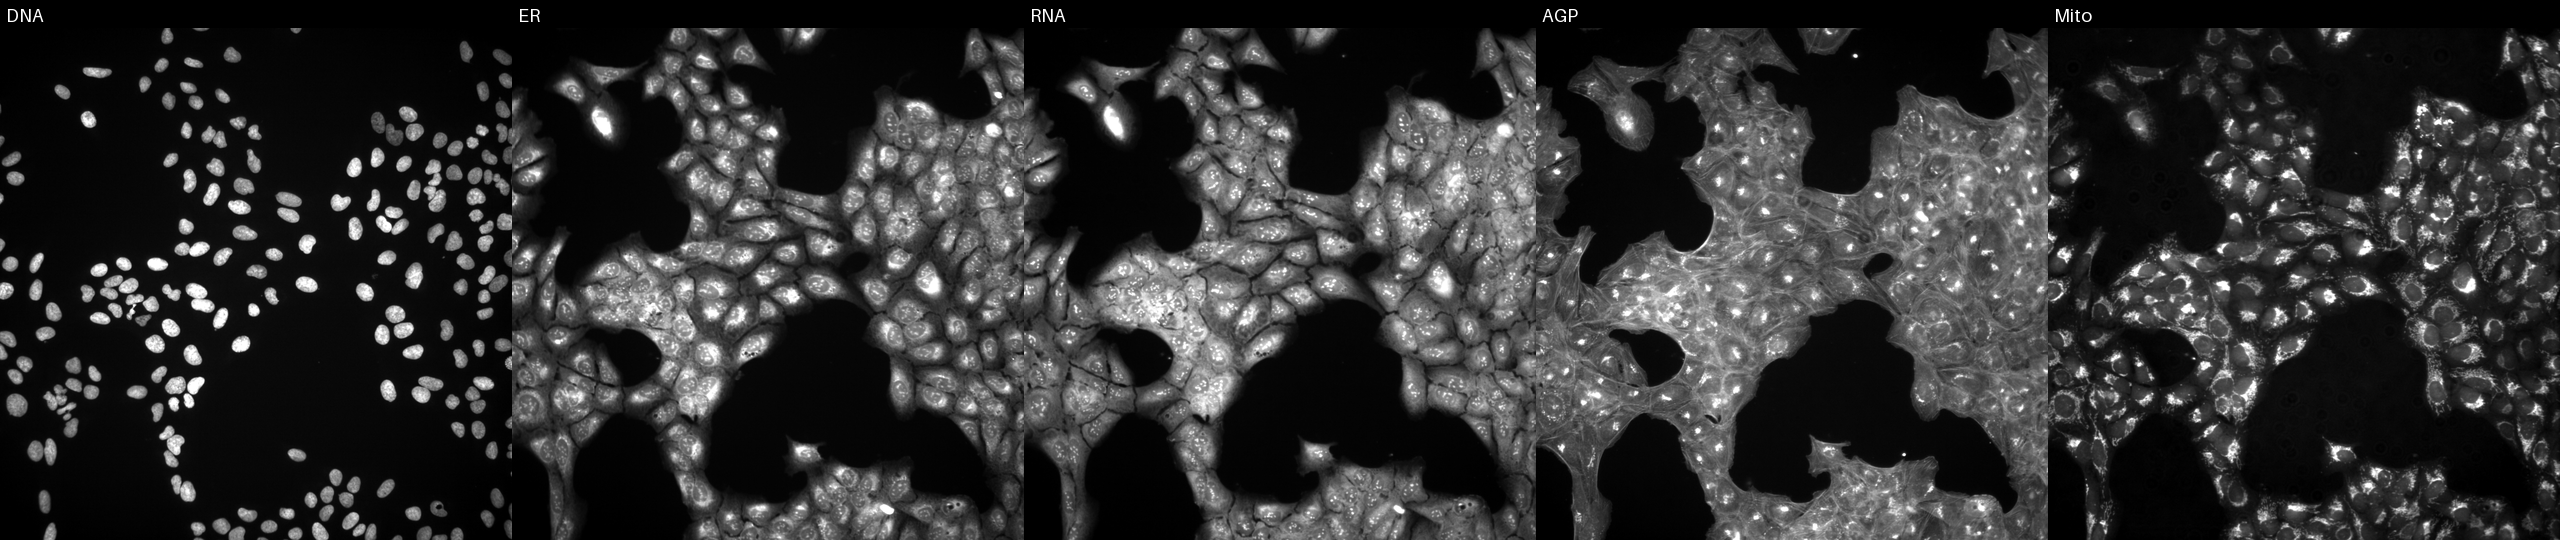
This image strip shows the five Cell Painting channels for a single field of U2OS cells treated with a small-molecule compound (InChIKey ZDXPYRJPNDTMRX-UHFFFAOYSA-N) [SMILES: NC(=O)CCC(N)C(=O)O] (JUMP id JCP2022_112702). From left to right: DNA (nuclei); ER (endoplasmic reticulum); RNA (nucleoli and cytoplasmic RNA); AGP (actin cytoskeleton, Golgi, and plasma membrane); Mito (mitochondria).